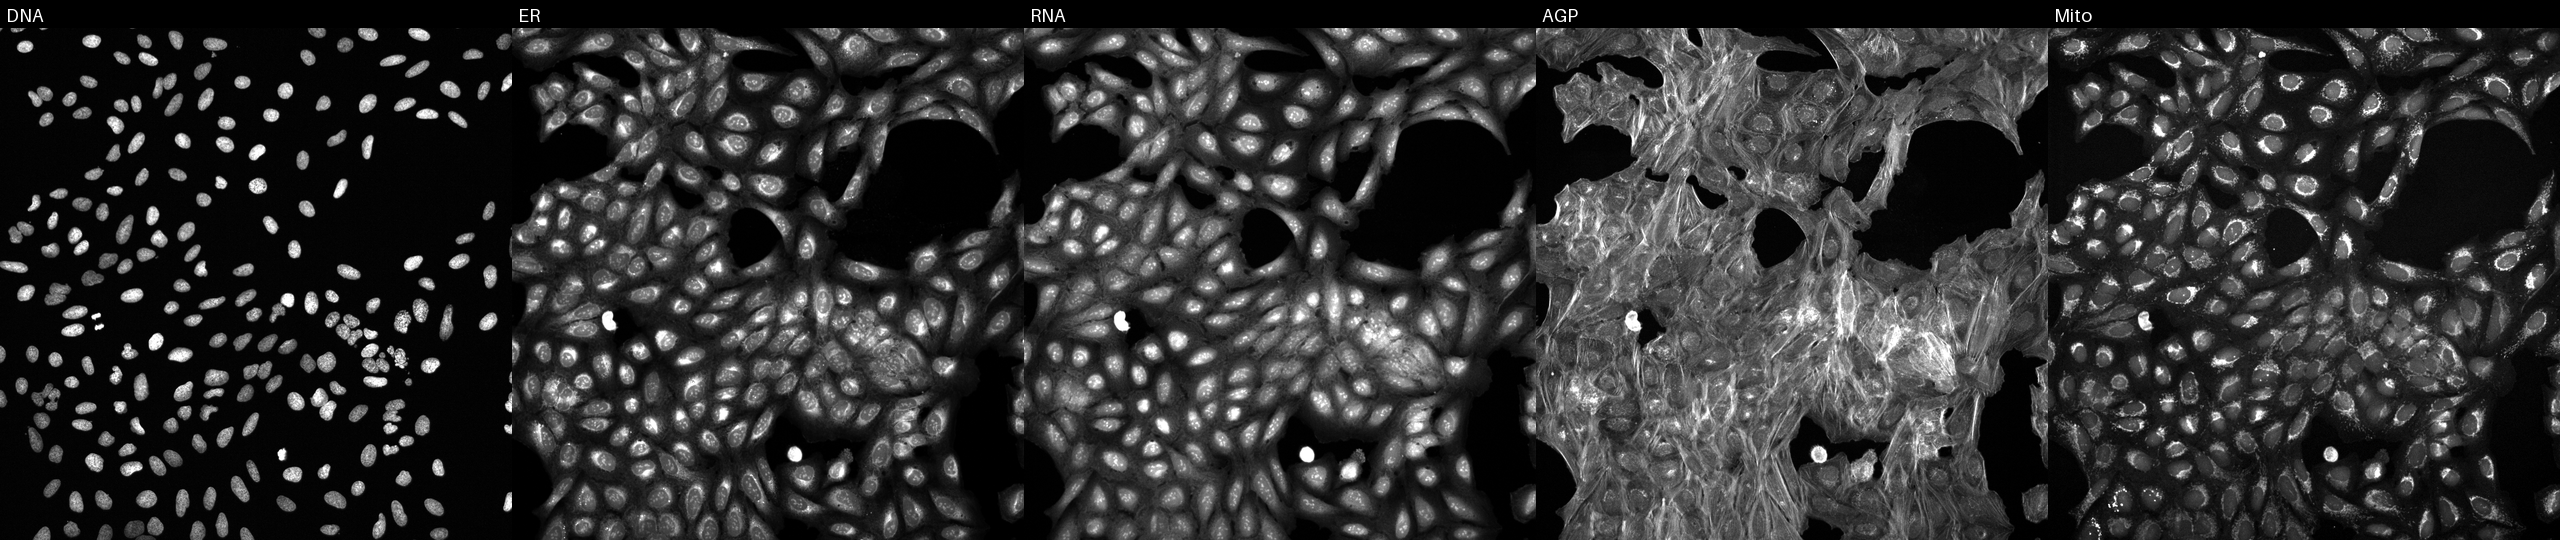
JUMP Cell Painting — TARGET2 plate. U2OS cells treated with a small-molecule compound (InChIKey AUMHDRMJJNZTPB-UHFFFAOYSA-N). Channels (left→right): DNA, ER, RNA, AGP, and Mito.